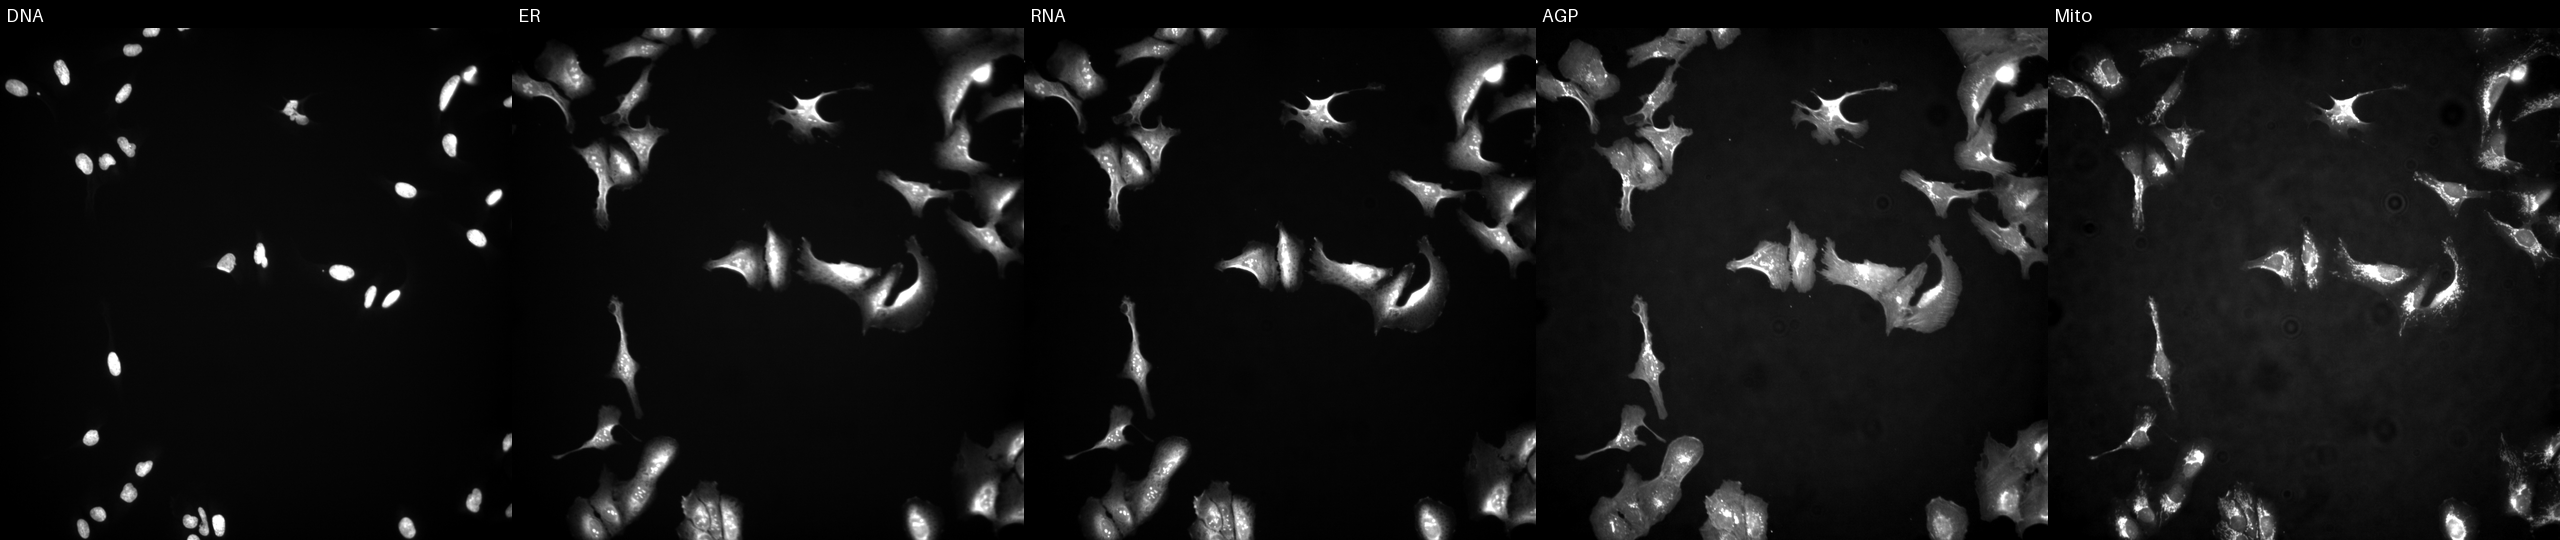
JUMP Cell Painting — ORF plate. U2OS cells transduced with an ORF construct for ESRRG. The five panels, left to right, show DNA (nuclei); ER (endoplasmic reticulum); RNA (nucleoli and cytoplasmic RNA); AGP (actin cytoskeleton, Golgi, and plasma membrane); Mito (mitochondria). Source 4, plate BR00117035, well H23.